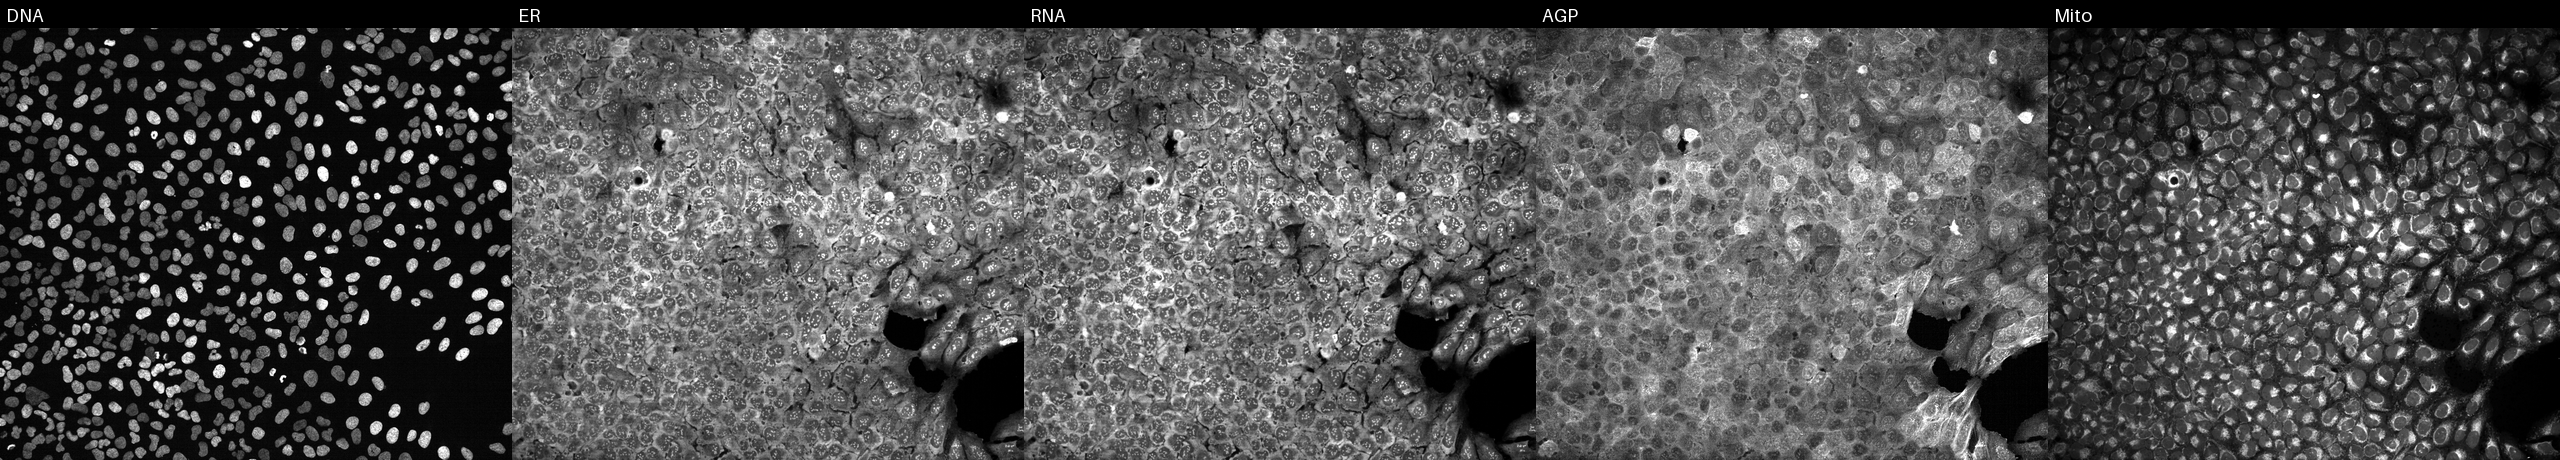
JUMP Cell Painting — CRISPR plate. U2OS cells with no CRISPR guide (negative control) (JUMP id JCP2022_800001). The five panels, left to right, show Hoechst 33342, concanavalin A, SYTO 14, phalloidin and WGA, MitoTracker. Source 13, plate CP-CC9-R2-02, well N02.